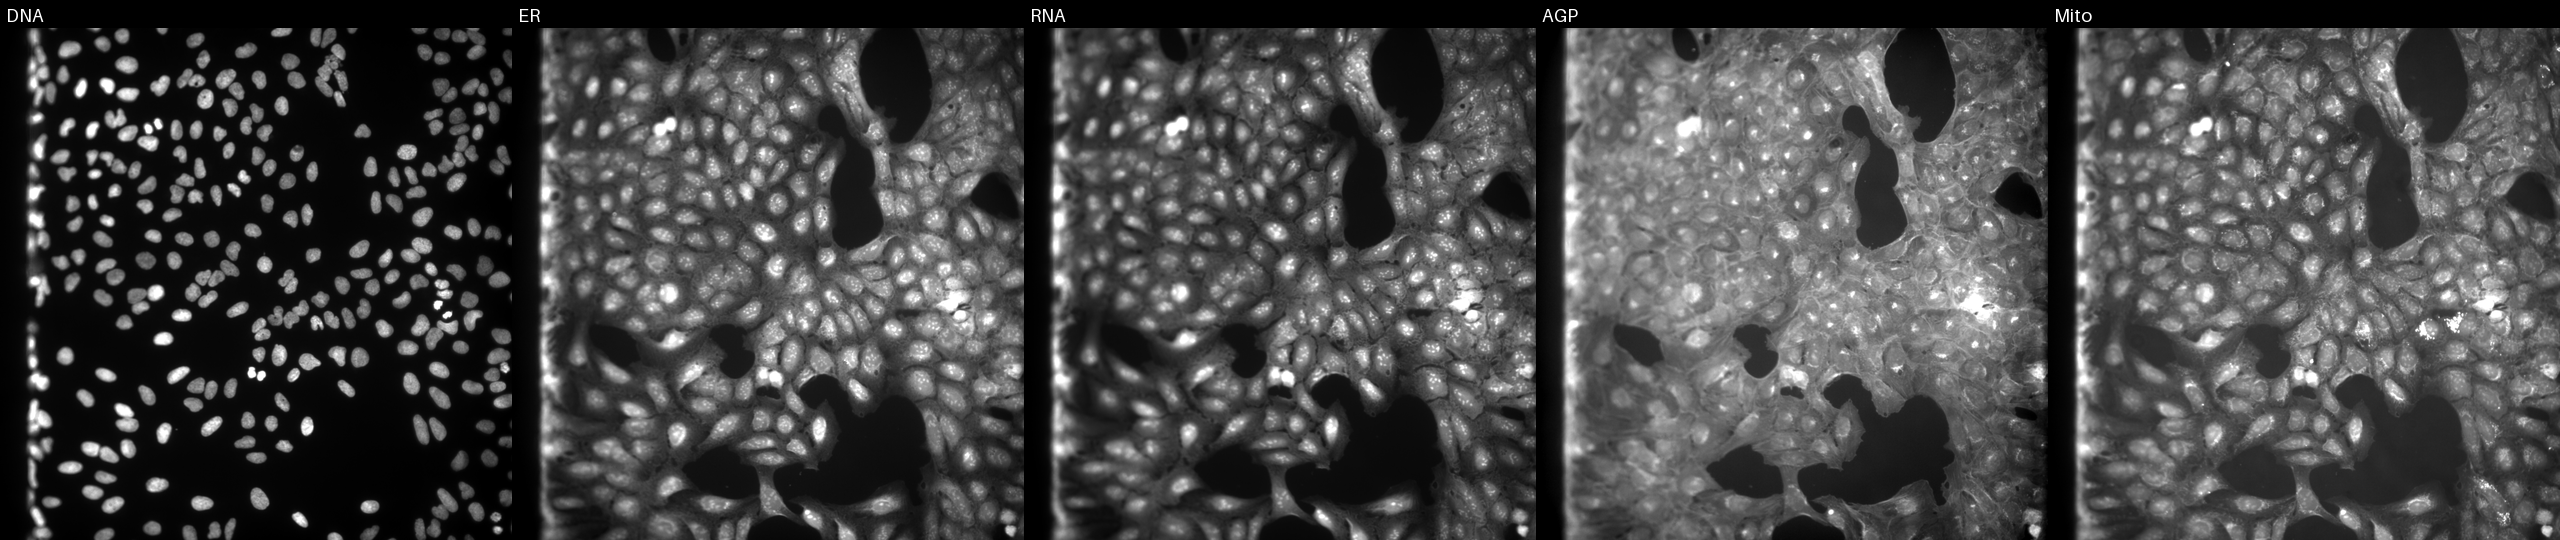
This image strip shows the five Cell Painting channels for a single field of U2OS cells exposed to a small-molecule compound. Channels (left→right): DNA, ER, RNA, AGP, and Mito.